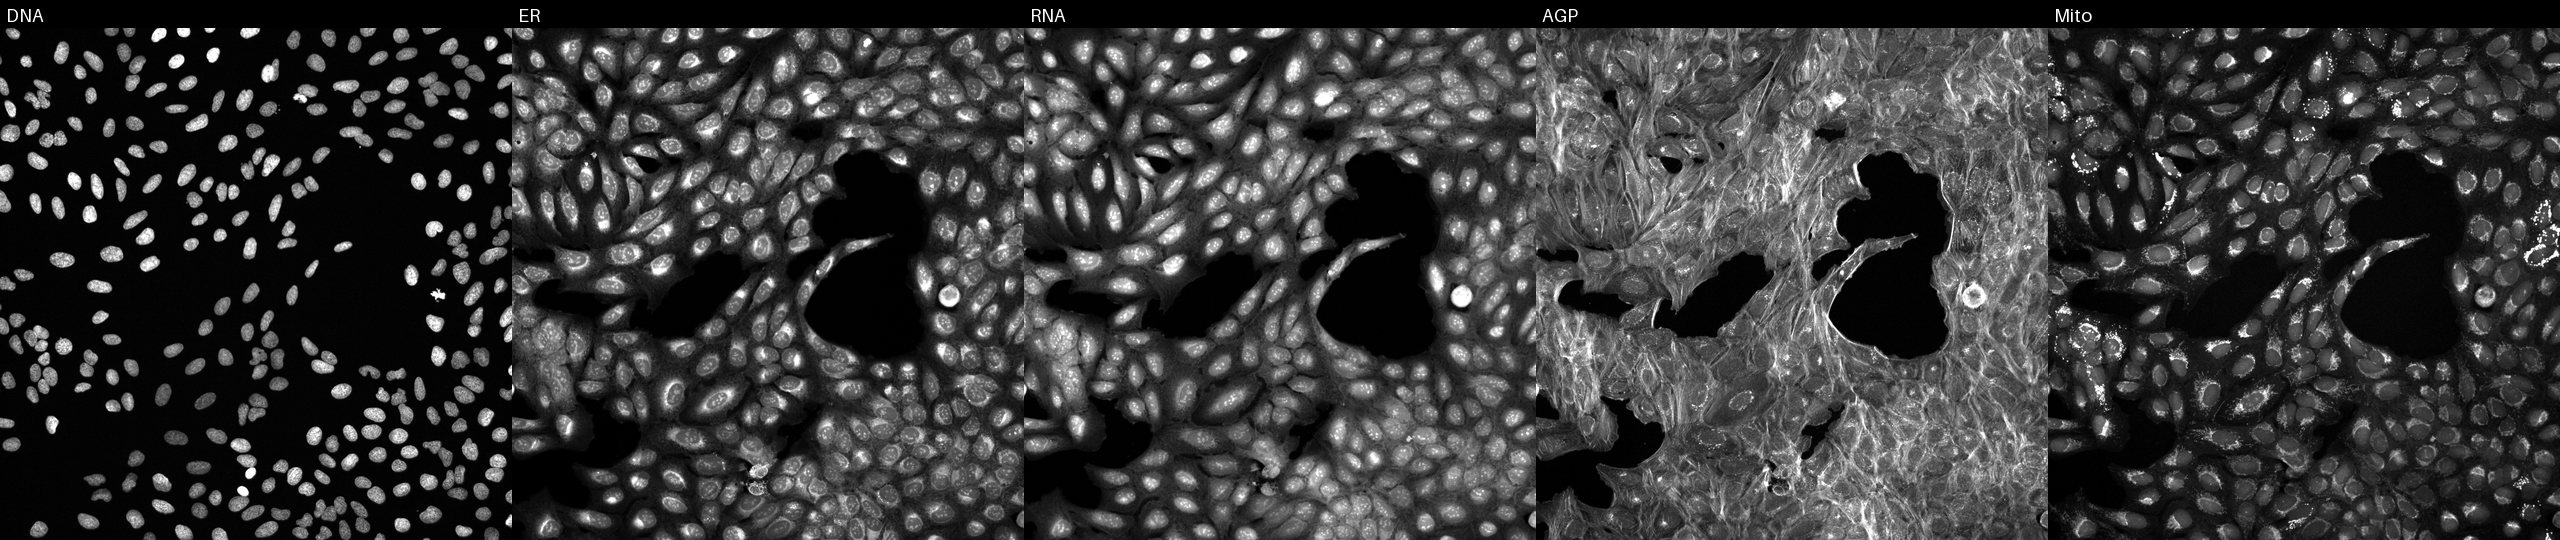
This image strip shows the five Cell Painting channels for a single field of U2OS cells perturbed with a small-molecule compound (InChIKey LXANPKRCLVQAOG-UHFFFAOYSA-N). The five panels, left to right, show DNA, ER, RNA, AGP, and Mito. Source 6, plate 110000294901, well N18.